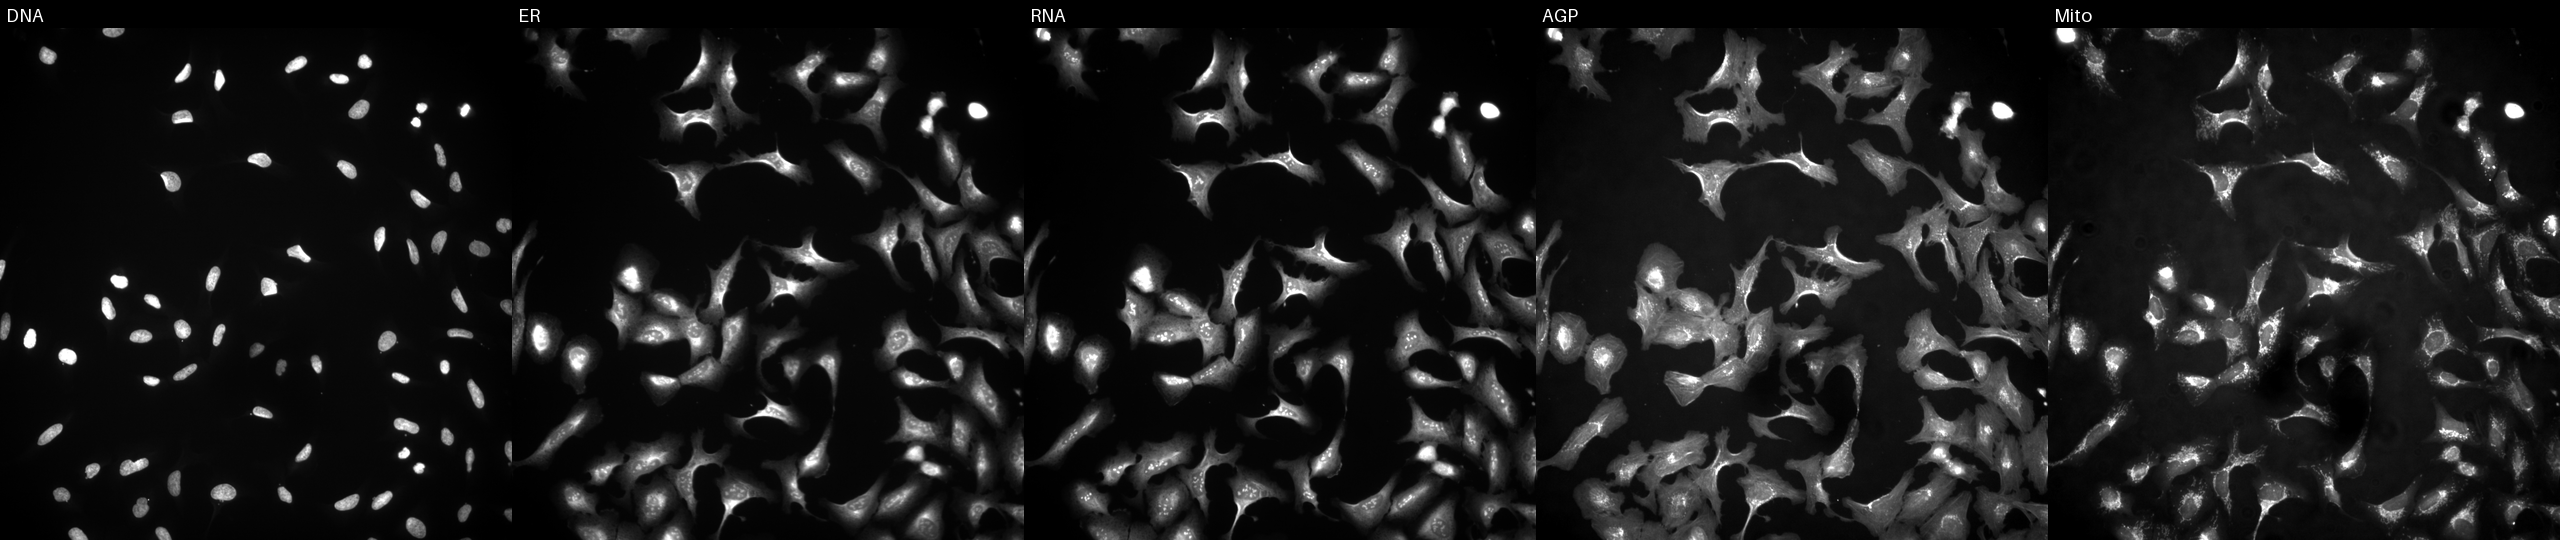
JUMP Cell Painting — ORF plate. U2OS cells transduced with an ORF construct for SPACA3. Channels (left→right): Hoechst 33342, concanavalin A, SYTO 14, phalloidin and WGA, MitoTracker.